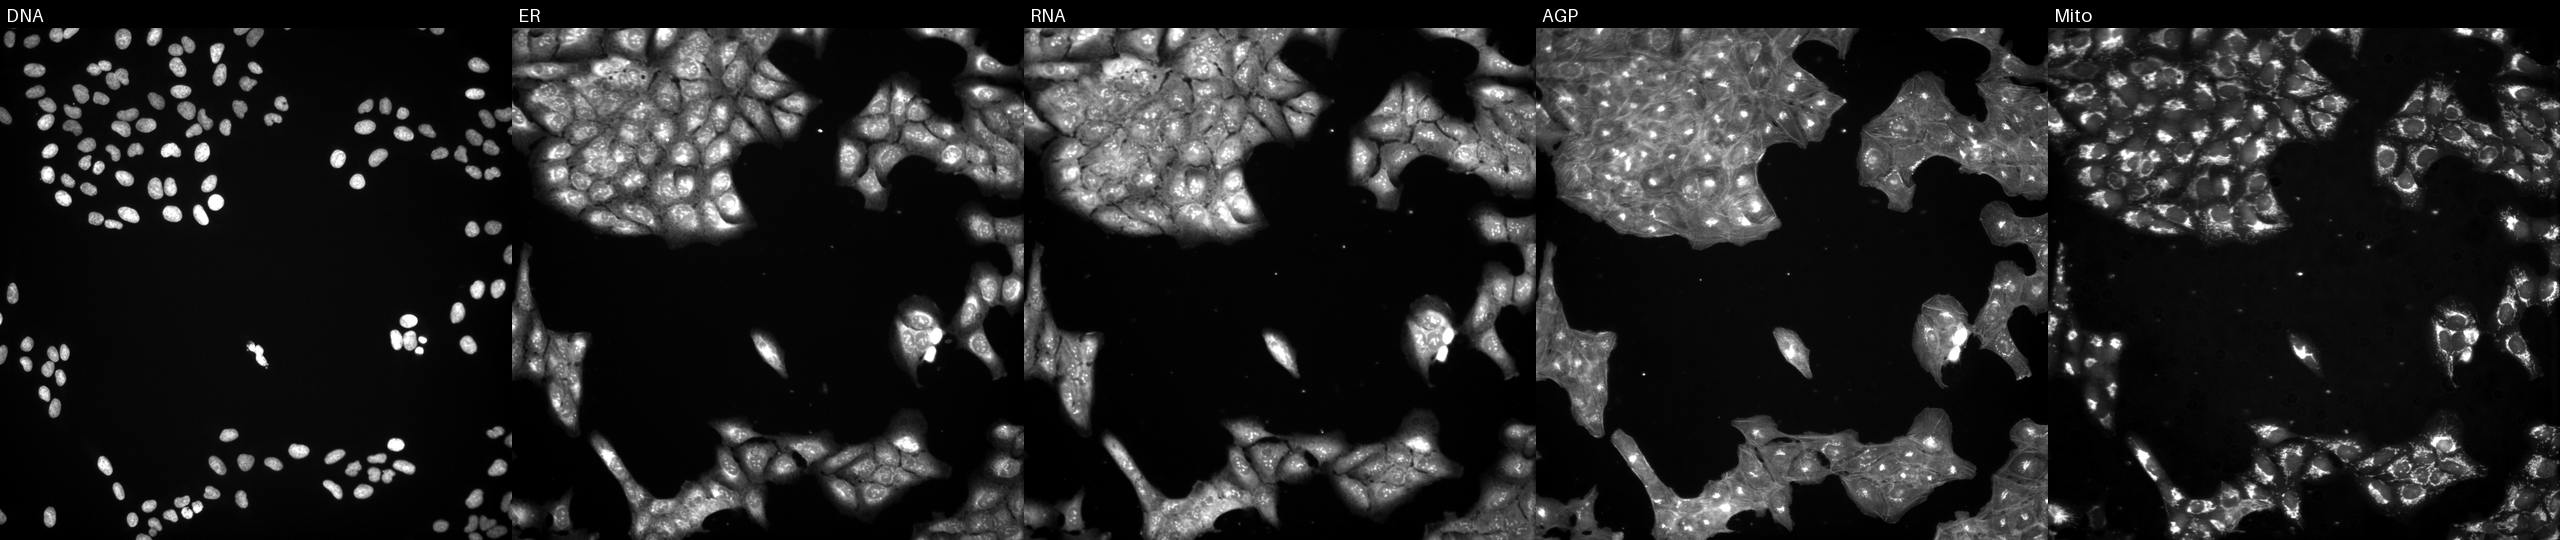
JUMP Cell Painting — TARGET2 plate. U2OS cells perturbed with a small-molecule compound [SMILES: Cc1cc(C)cc(NC(=O)Cc2ccc(OC(C)(C)C(=O)O)cc2)c1]. The five panels, left to right, show Hoechst 33342, concanavalin A, SYTO 14, phalloidin and WGA, MitoTracker. Source 3, plate JCPQC052, well F03.